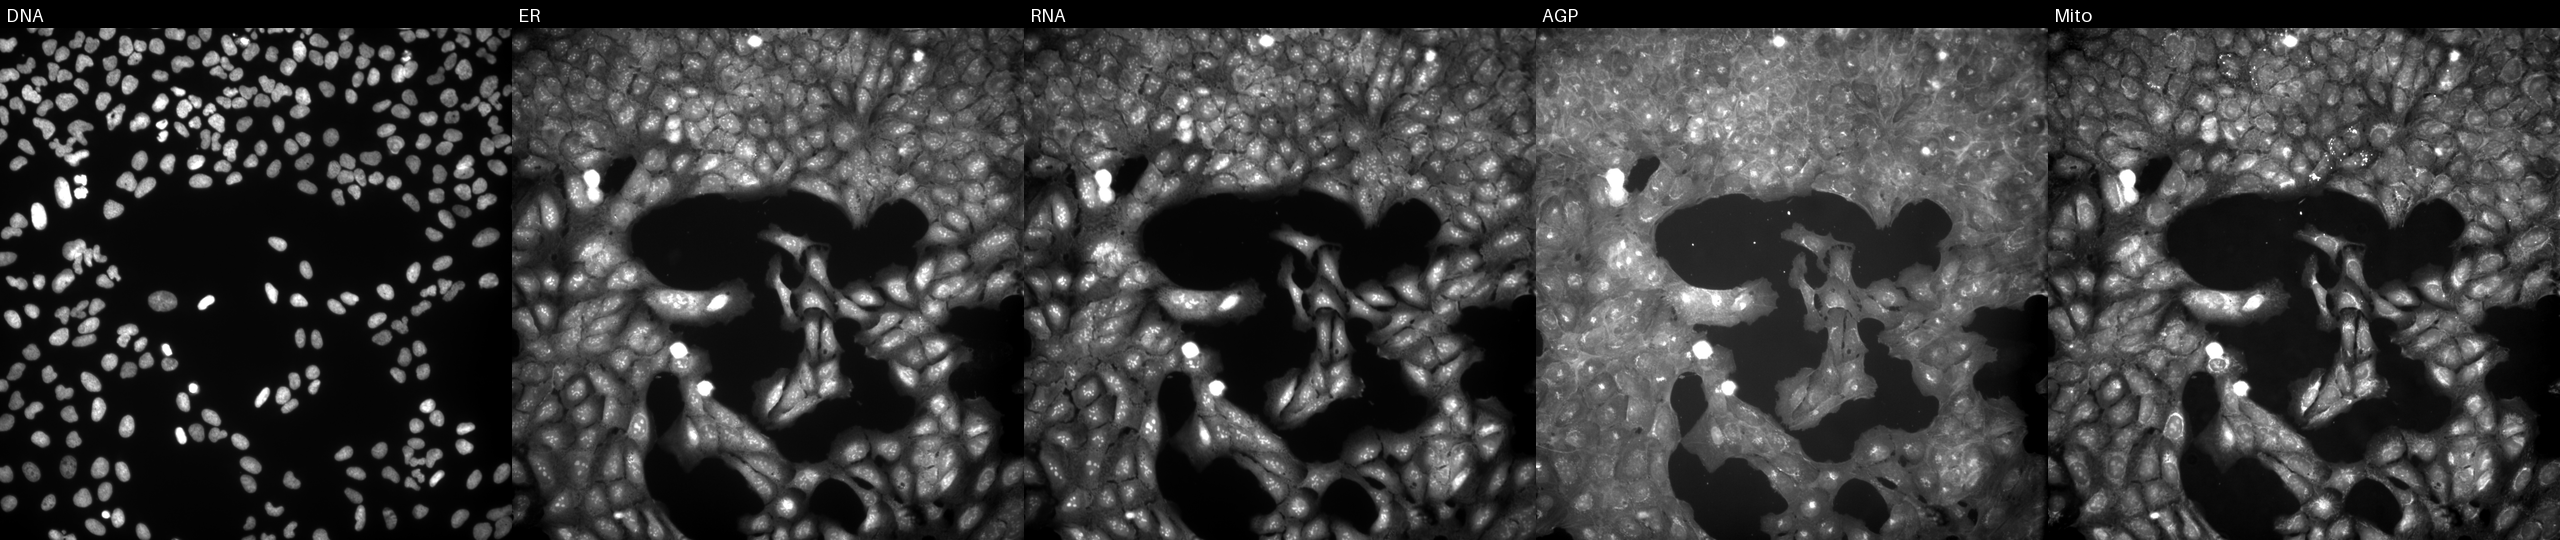
Panels show, left to right, DNA, ER, RNA, AGP, and Mito. U2OS osteosarcoma cells perturbed with a small-molecule compound (InChIKey CYDFTQZJAGEURD-UHFFFAOYSA-N) [SMILES: Cc1ccc(C(=O)O)cc1S(=O)(=O)N1CCCCC1]. Cell Painting assay, JUMP-CP dataset. Source 9, plate GR00003382, well E36.